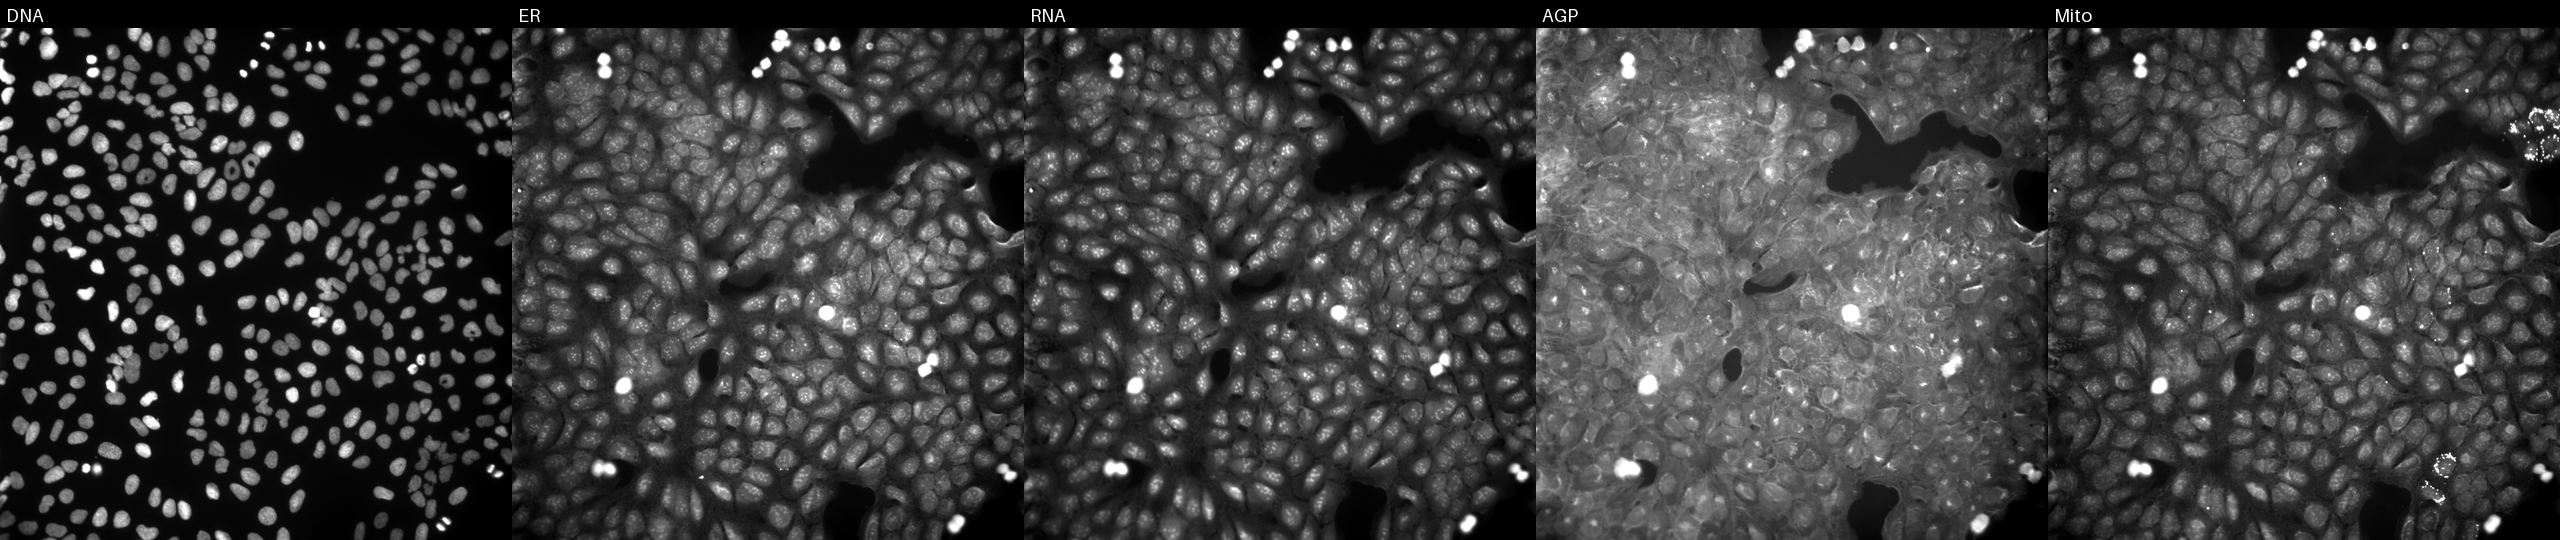
U2OS cells, Cell Painting assay, exposed to a small-molecule compound. Panels show, left to right, Hoechst 33342, concanavalin A, SYTO 14, phalloidin and WGA, MitoTracker. Each panel is percentile-stretched 16-bit fluorescence.